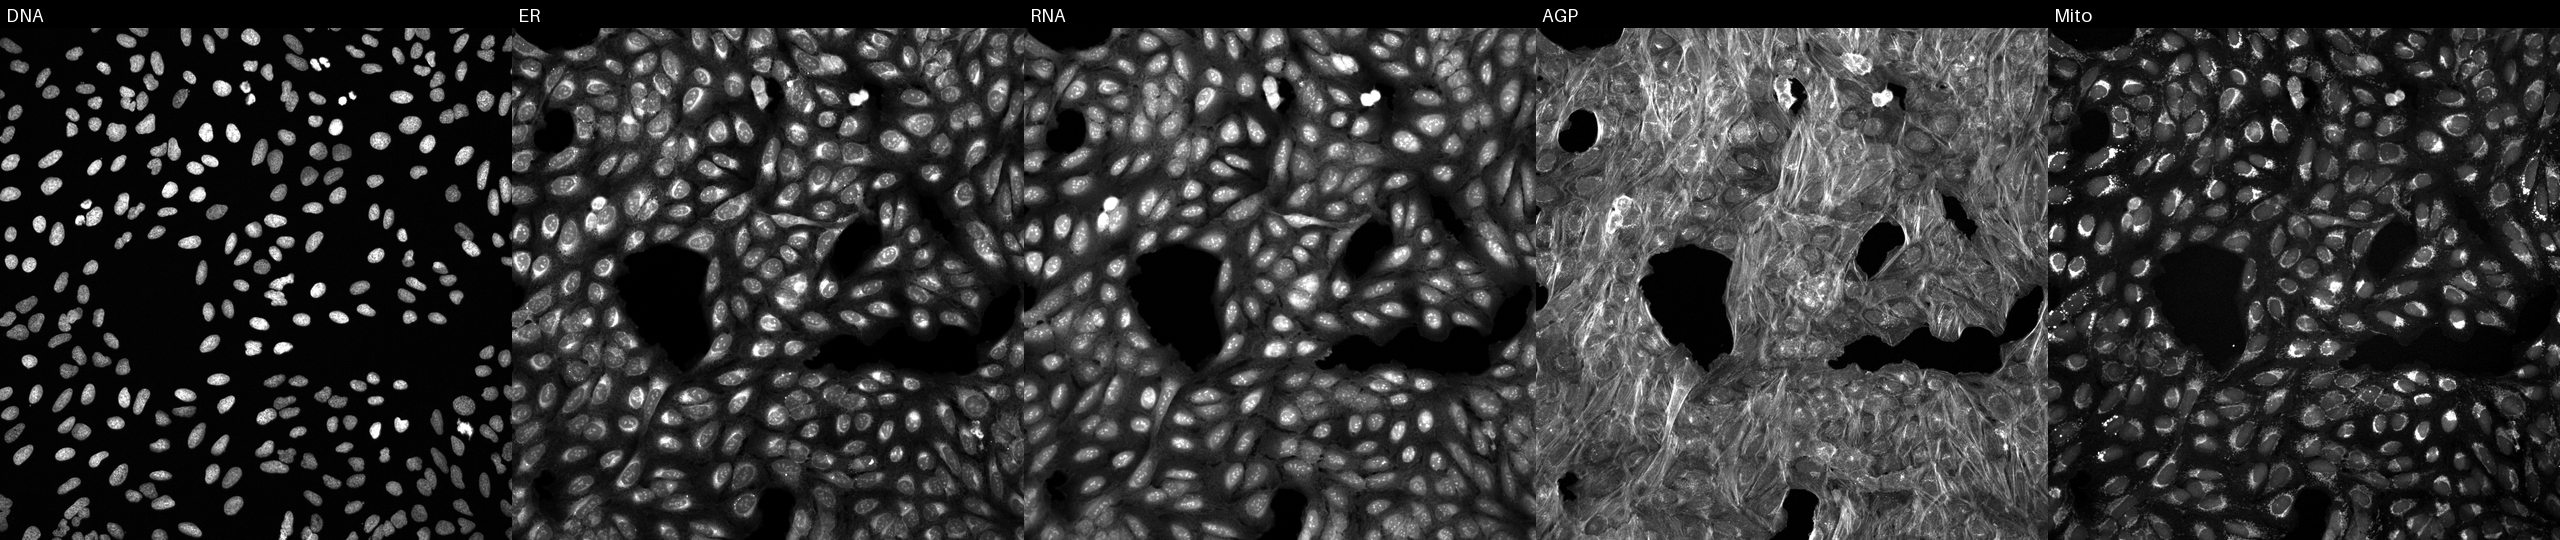
Five-channel Cell Painting image of U2OS cells treated with a small-molecule compound (InChIKey OTWNNTKWNHRABK-UHFFFAOYSA-N). Panels show, left to right, Hoechst 33342, concanavalin A, SYTO 14, phalloidin and WGA, MitoTracker.